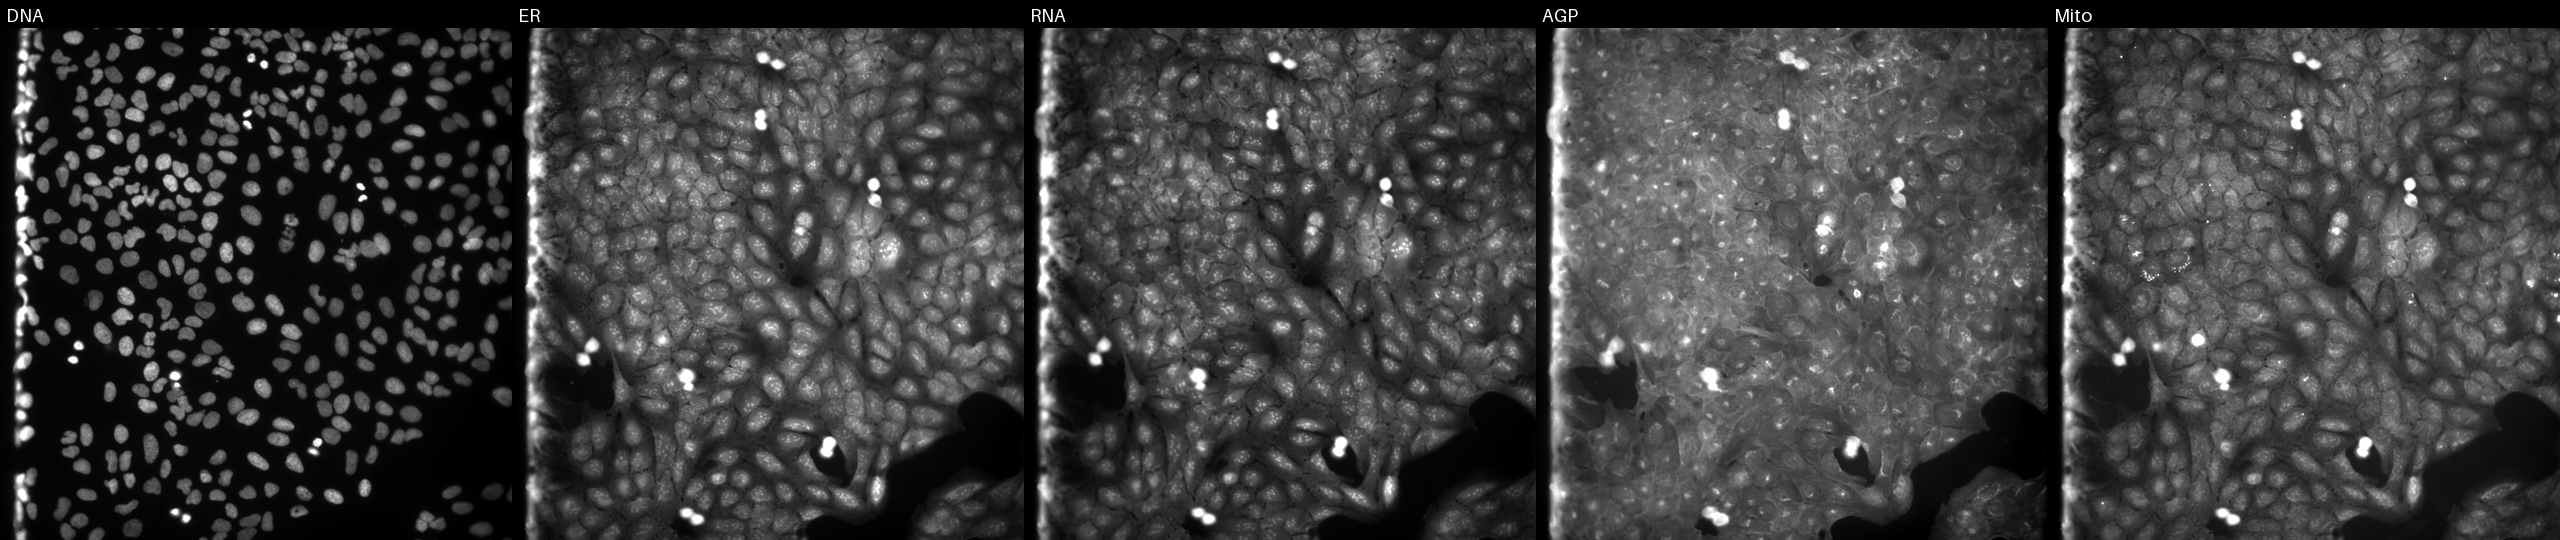
This image strip shows the five Cell Painting channels for a single field of U2OS cells exposed to a small-molecule compound (InChIKey KGCGDYADLNUQIH-UHFFFAOYSA-N). From left to right: DNA, ER, RNA, AGP, and Mito.